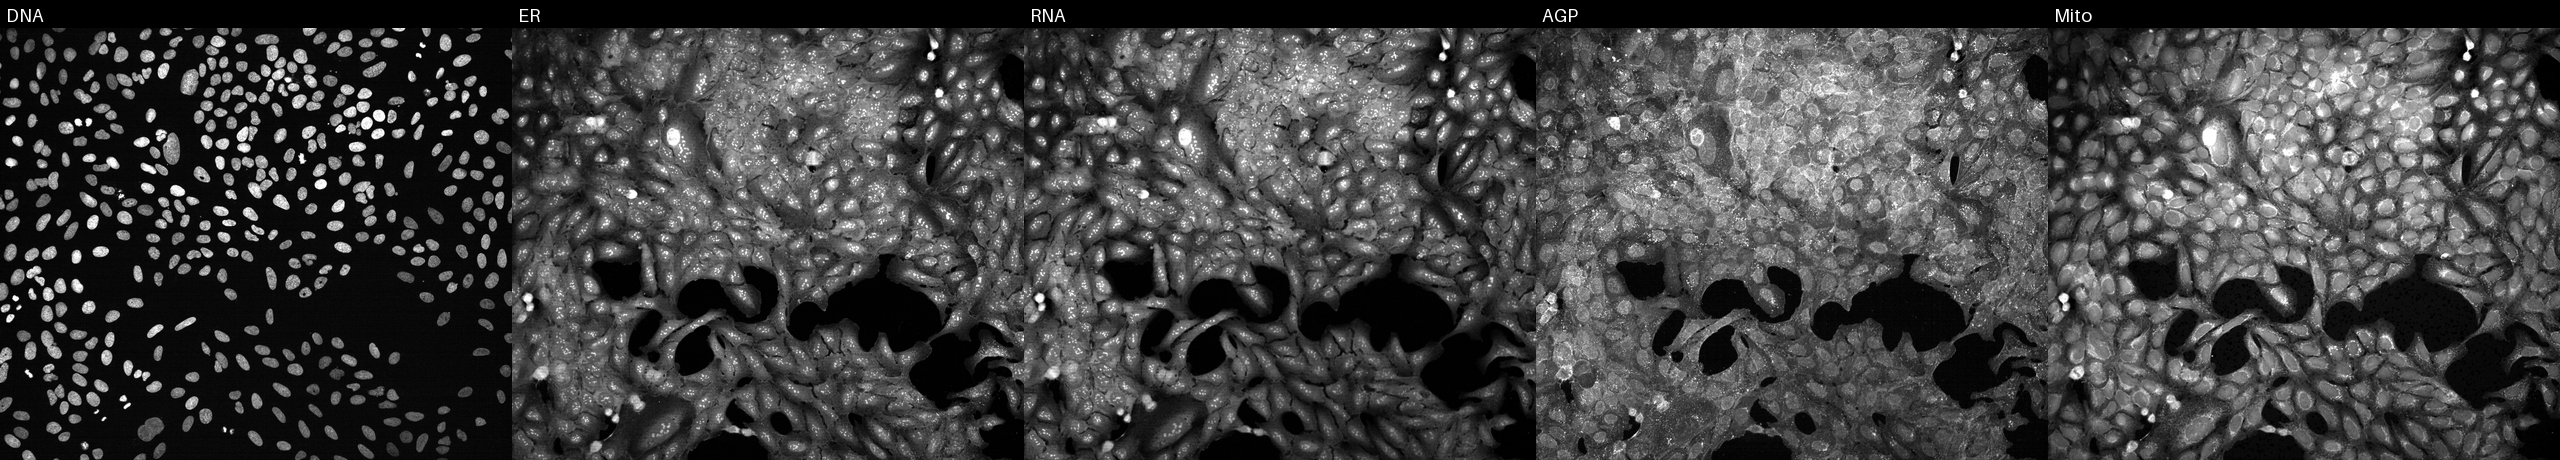
This image strip shows the five Cell Painting channels for a single field of U2OS cells exposed to the positive-control compound dexamethasone (JUMP id JCP2022_025848). Channels (left→right): DNA, ER, RNA, AGP, and Mito.